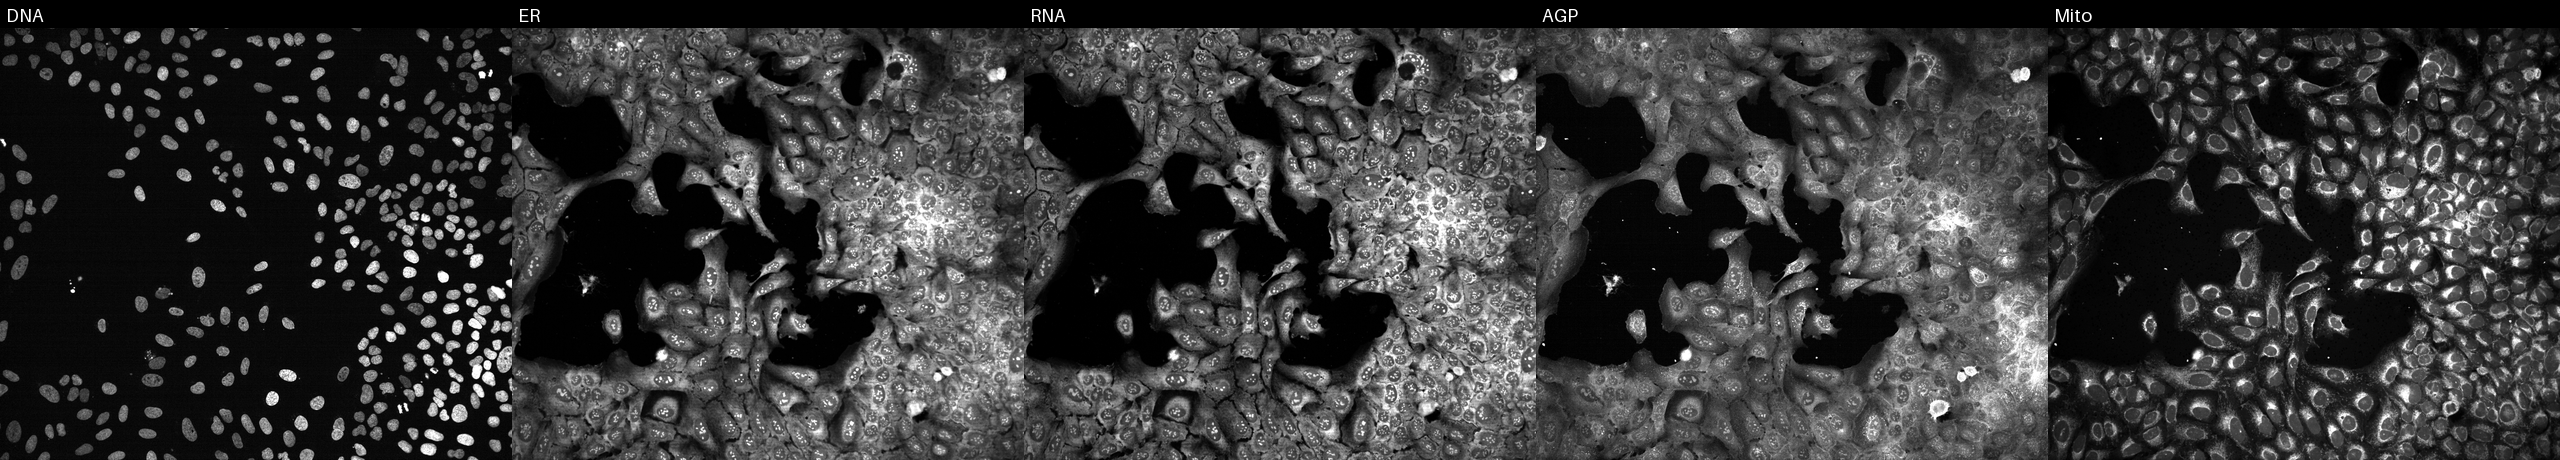
U2OS cells, Cell Painting assay, CRISPR-edited to disrupt SLC17A3. The five panels, left to right, show Hoechst 33342, concanavalin A, SYTO 14, phalloidin and WGA, MitoTracker. Each panel is percentile-stretched 16-bit fluorescence.